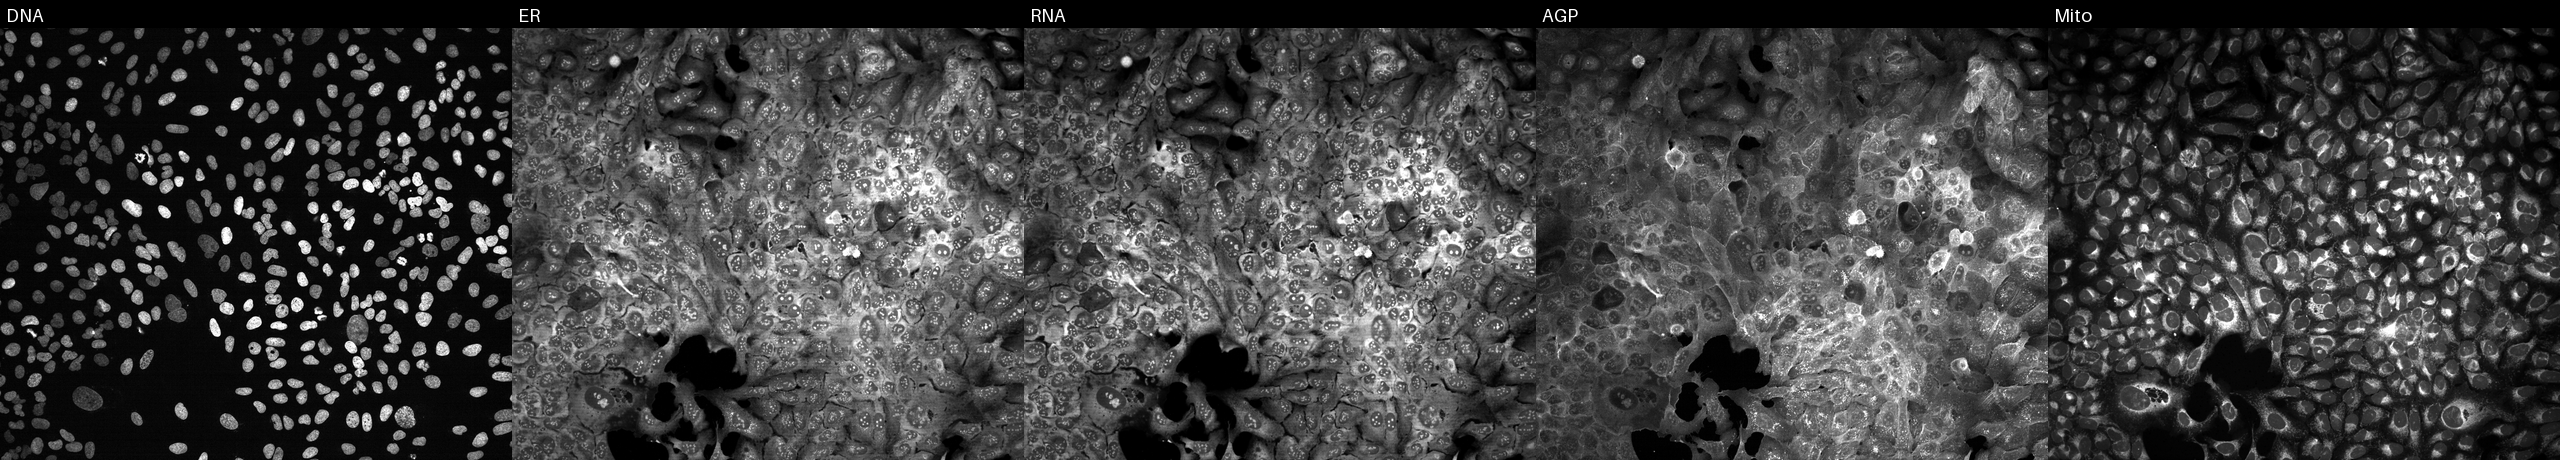
U2OS cells, Cell Painting assay, following CRISPR knockout of ADAM12 (JUMP id JCP2022_800167). Panels show, left to right, DNA, ER, RNA, AGP, and Mito. Each panel is percentile-stretched 16-bit fluorescence.